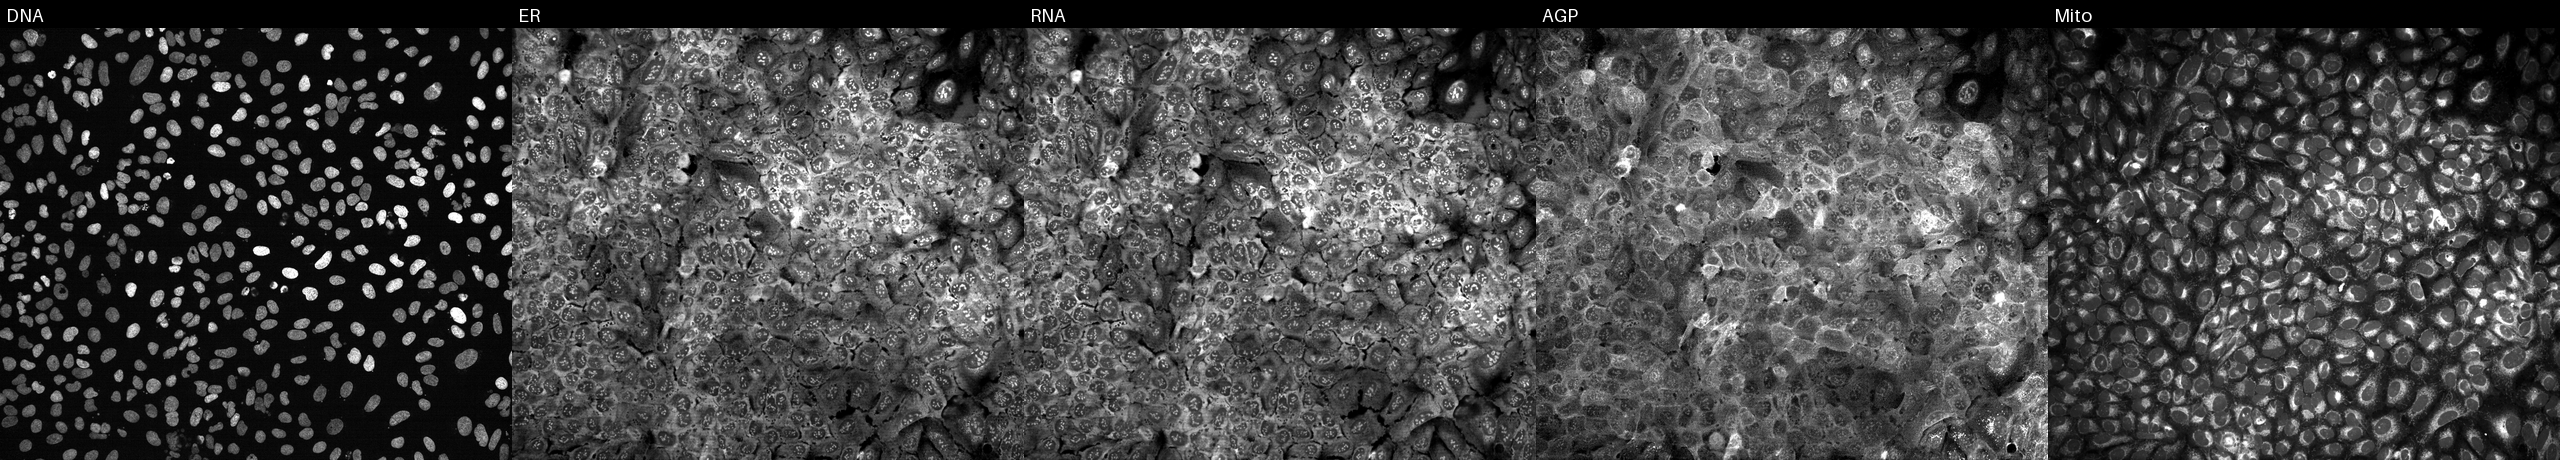
High-content fluorescence microscopy (Cell Painting). Cell line: U2OS. Perturbation: with KIF12 knocked out by CRISPR (JUMP id JCP2022_803659). The five panels, left to right, show DNA, ER, RNA, AGP, and Mito.